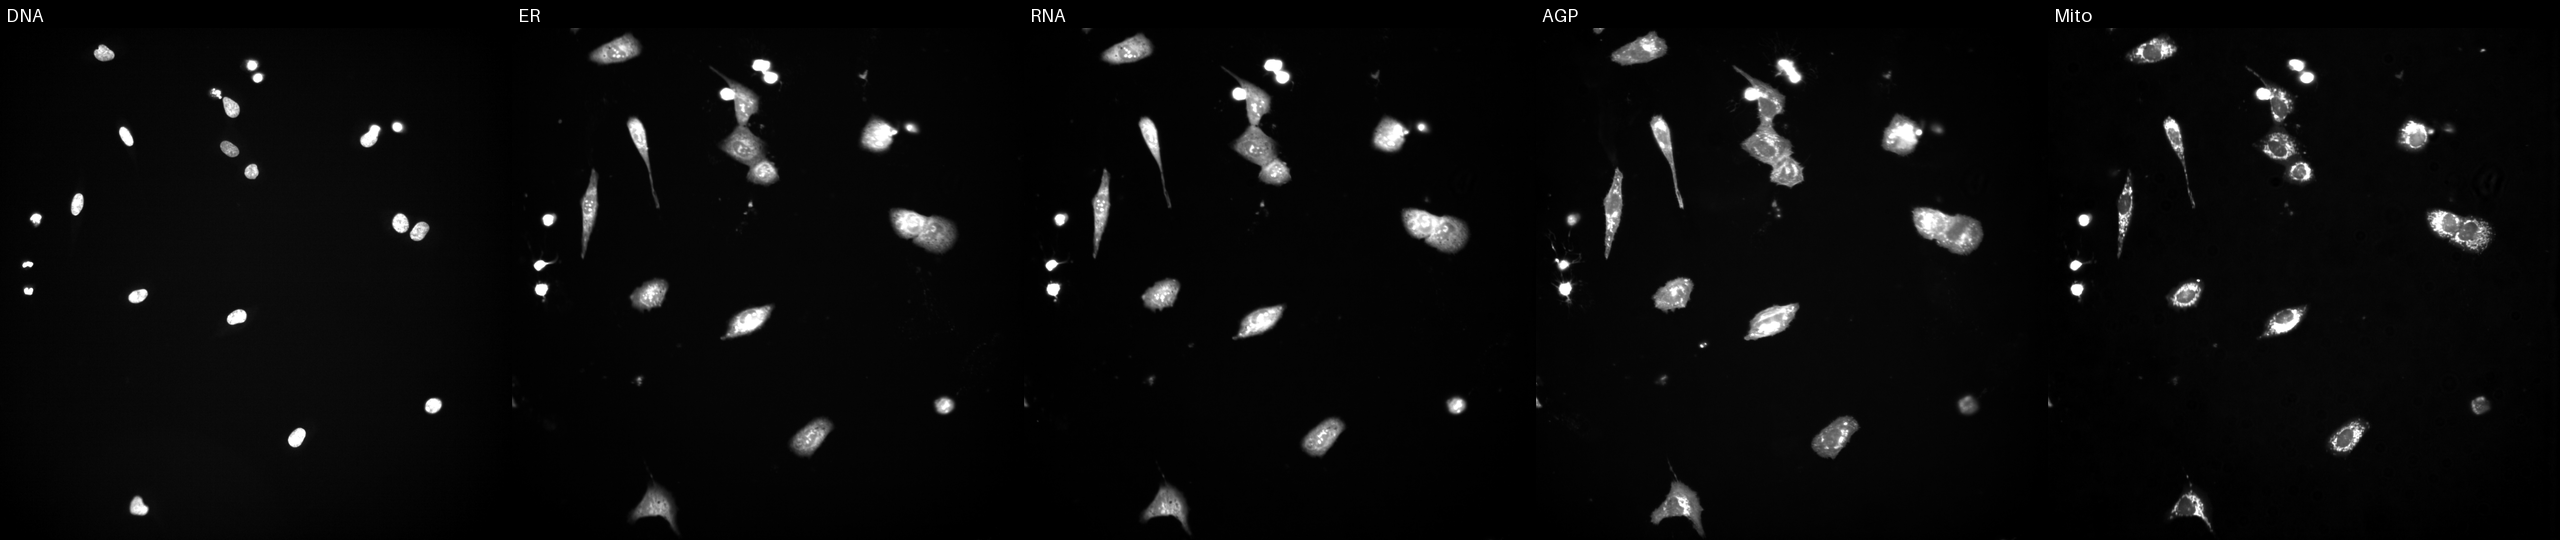
U2OS cells, Cell Painting assay, perturbed with a small-molecule compound (InChIKey BBDGBGOVJPEFBT-UHFFFAOYSA-N). The five panels, left to right, show DNA (nuclei); ER (endoplasmic reticulum); RNA (nucleoli and cytoplasmic RNA); AGP (actin cytoskeleton, Golgi, and plasma membrane); Mito (mitochondria). Each panel is percentile-stretched 16-bit fluorescence. Source 3, plate JCPQC051, well I01.